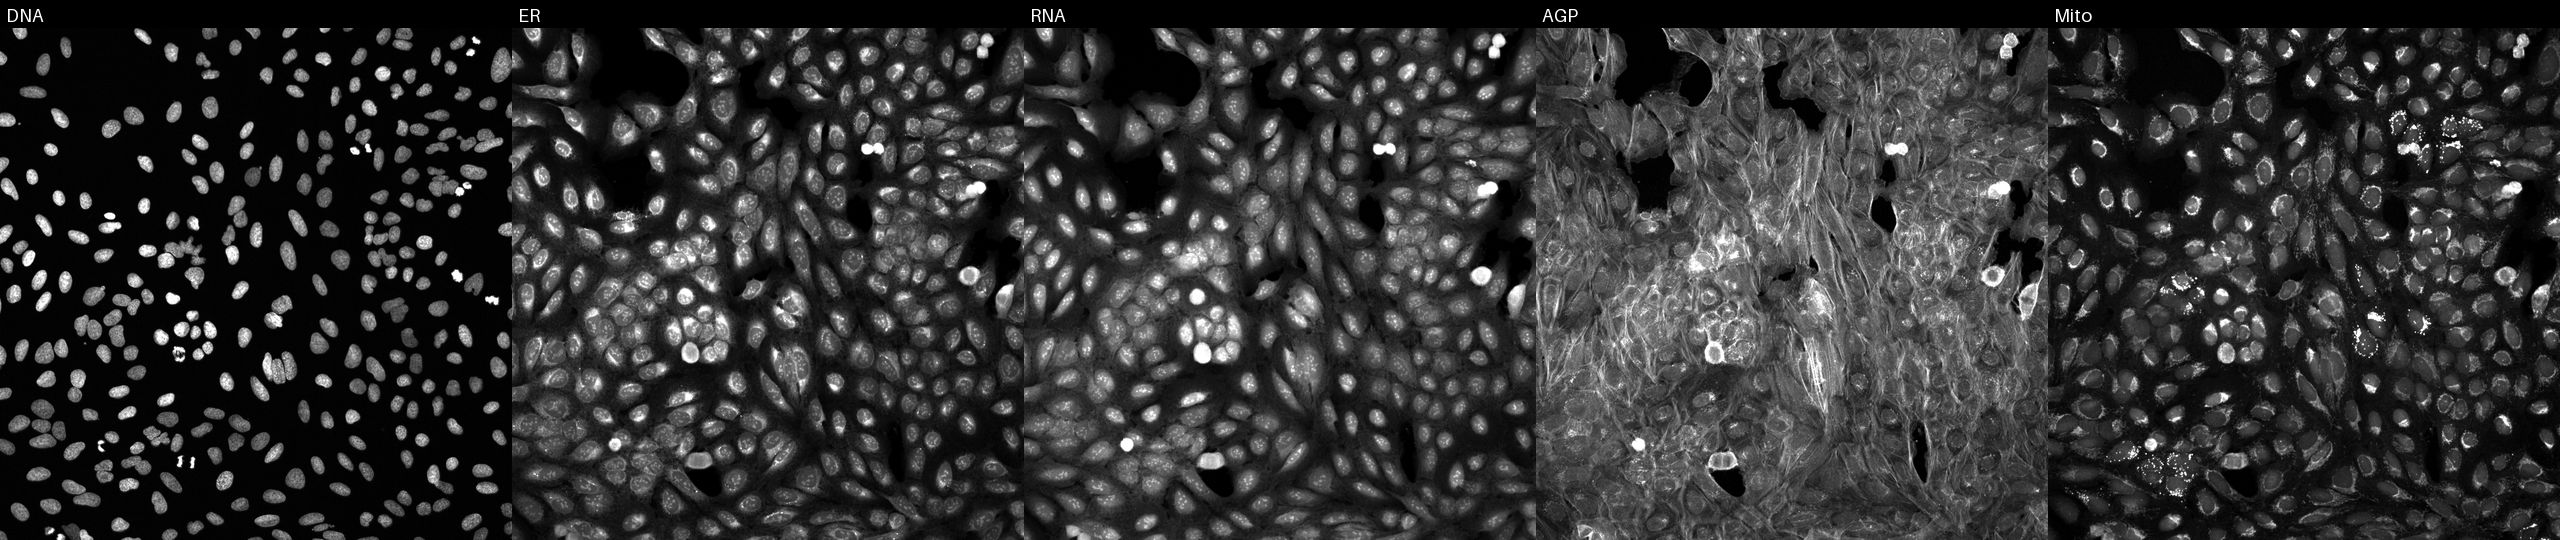
U2OS cells, Cell Painting assay, perturbed with a small-molecule compound (JUMP id JCP2022_050997). The five panels, left to right, show DNA, ER, RNA, AGP, and Mito. Each panel is percentile-stretched 16-bit fluorescence.